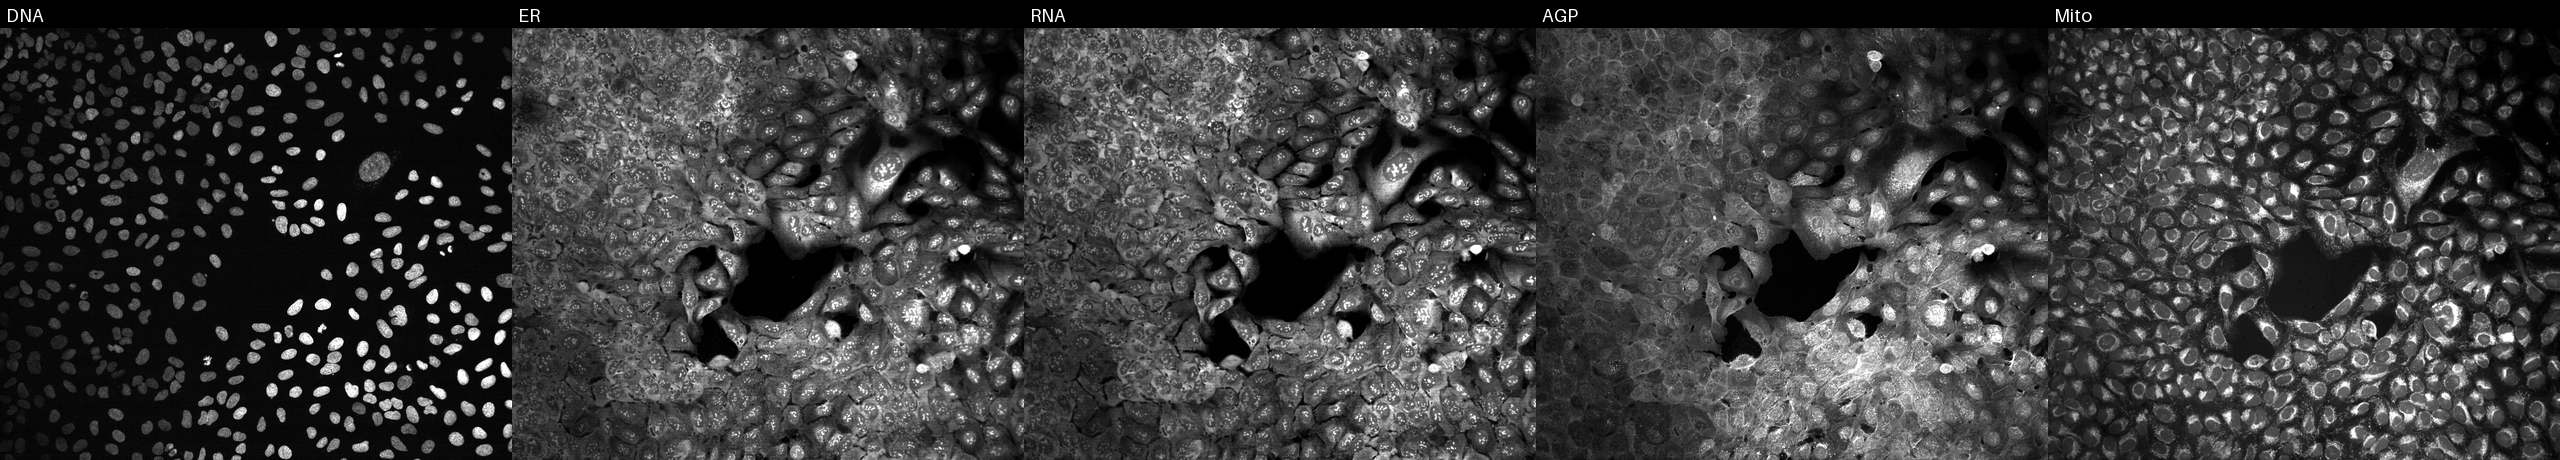
High-content fluorescence microscopy (Cell Painting). Cell line: U2OS. Perturbation: with a non-targeting CRISPR guide (negative control). Panels show, left to right, DNA (nuclei); ER (endoplasmic reticulum); RNA (nucleoli and cytoplasmic RNA); AGP (actin cytoskeleton, Golgi, and plasma membrane); Mito (mitochondria).